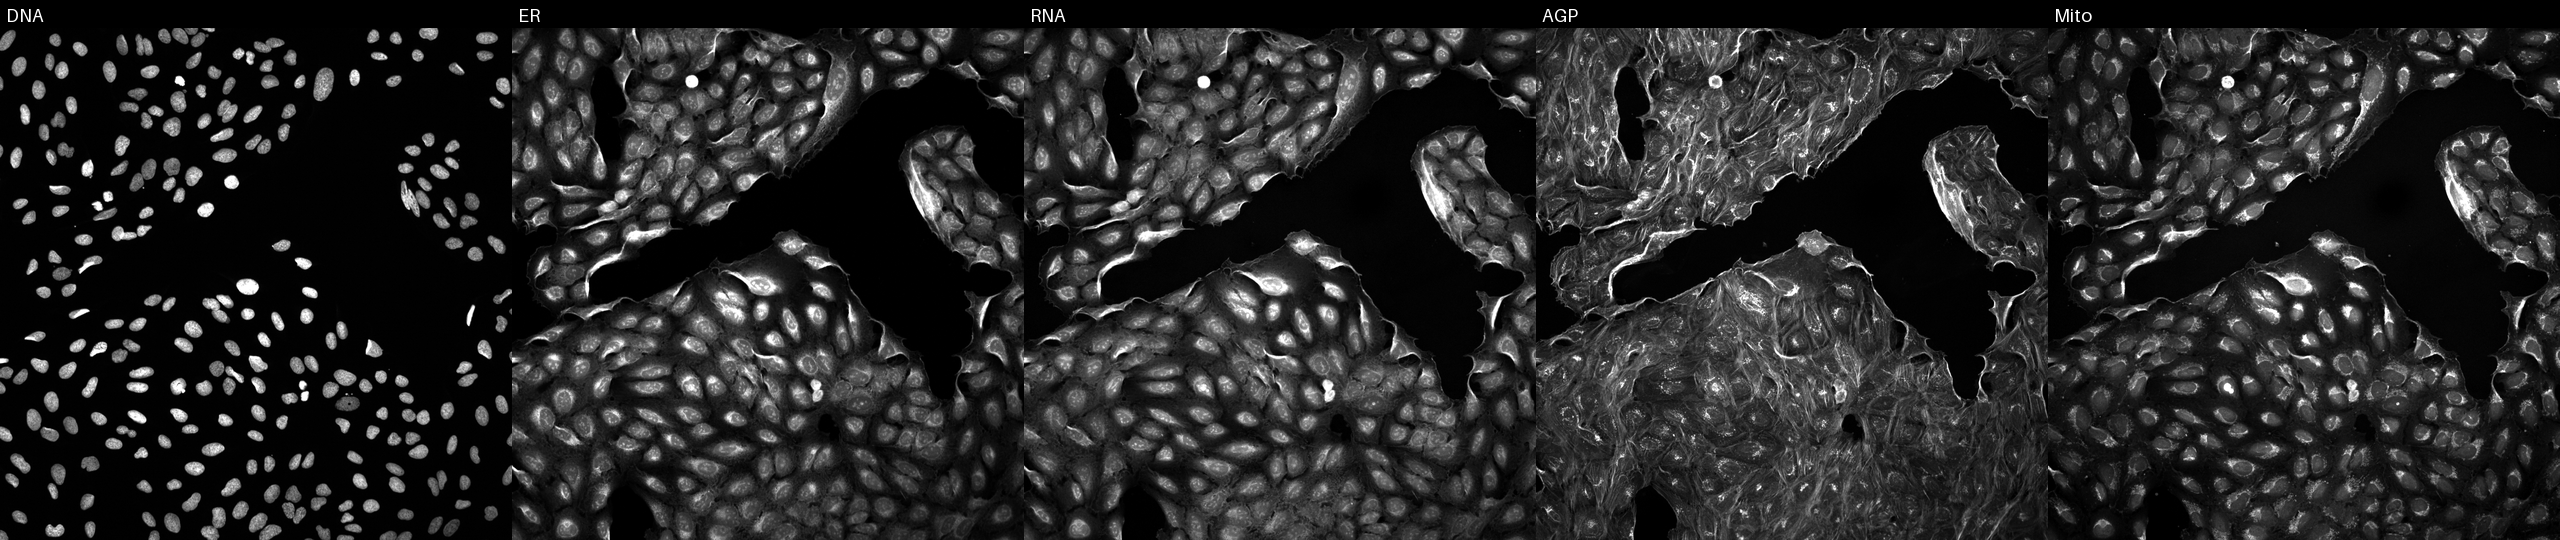
This image strip shows the five Cell Painting channels for a single field of U2OS cells perturbed with a small-molecule compound (InChIKey ALBKMJDFBZVHAK-UHFFFAOYSA-N) (JUMP id JCP2022_002118). From left to right: DNA (nuclei); ER (endoplasmic reticulum); RNA (nucleoli and cytoplasmic RNA); AGP (actin cytoskeleton, Golgi, and plasma membrane); Mito (mitochondria).